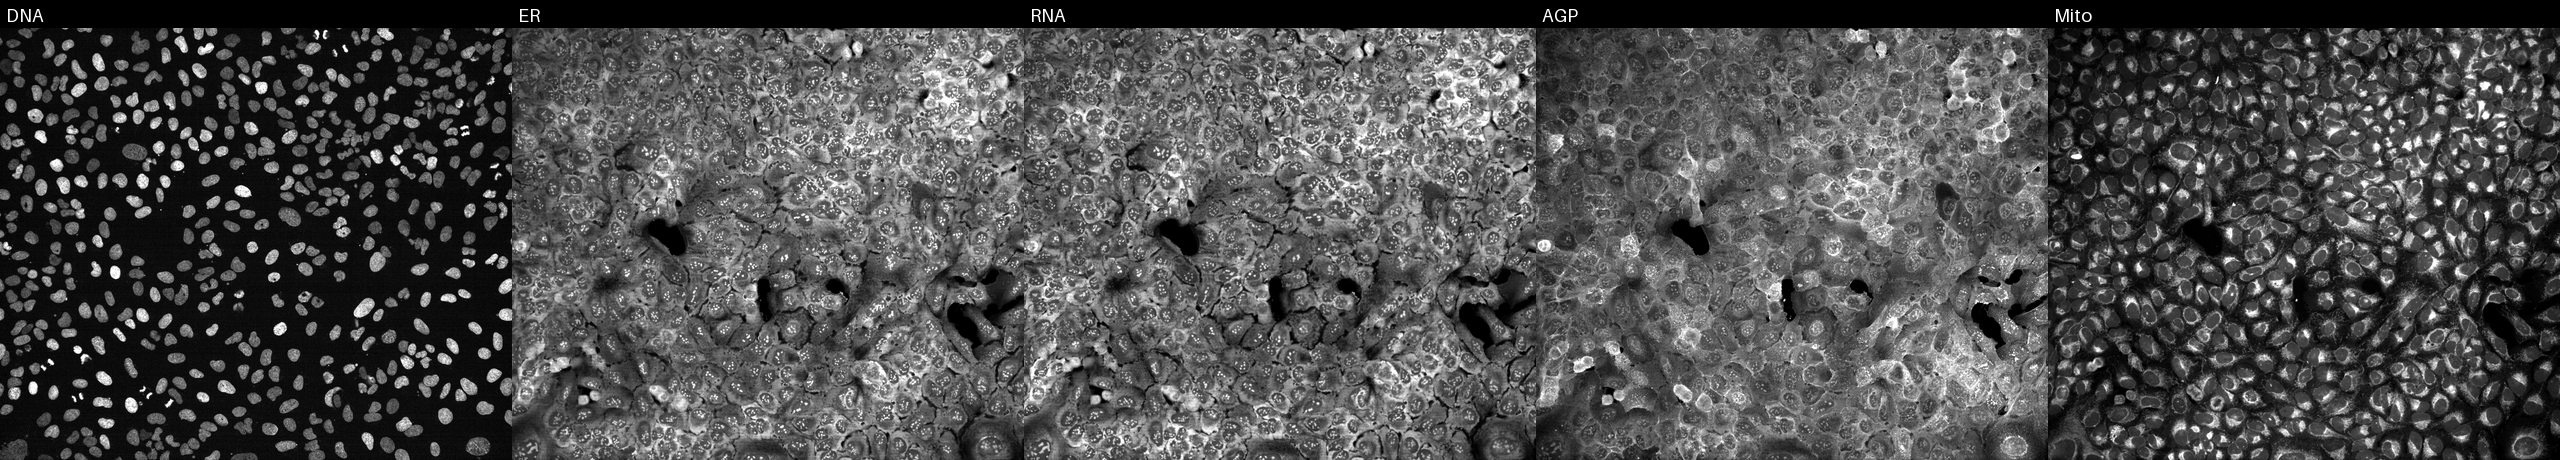
High-content fluorescence microscopy (Cell Painting). Cell line: U2OS. Perturbation: CRISPR-edited to disrupt RFC3 (JUMP id JCP2022_805911). The five panels, left to right, show DNA, ER, RNA, AGP, and Mito.